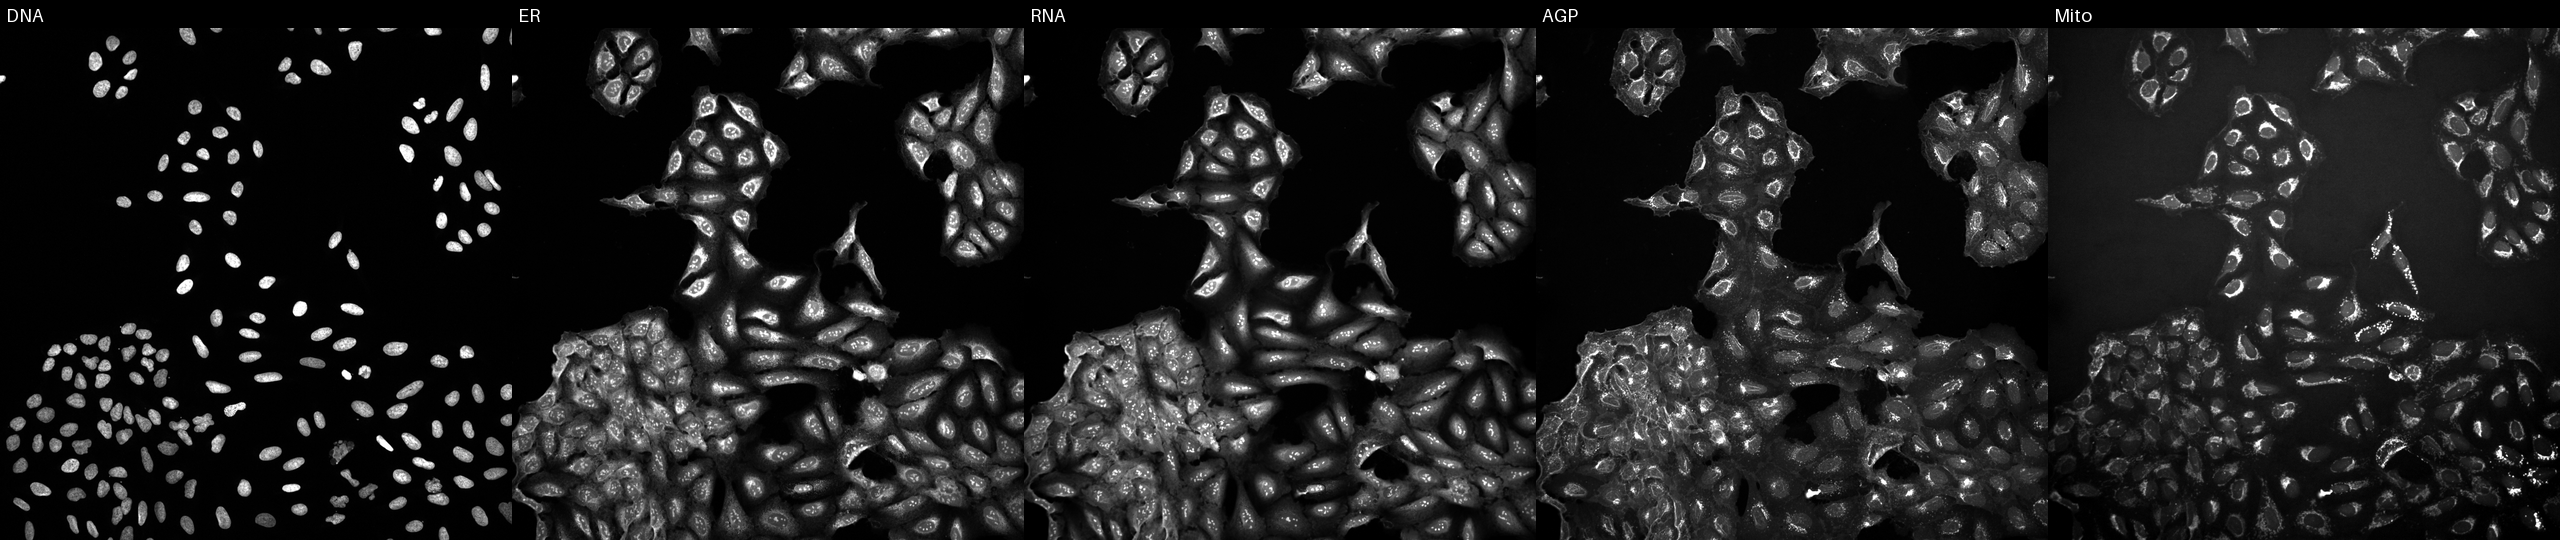
U2OS cells, Cell Painting assay, treated with DMSO vehicle only (negative control). Channels (left→right): Hoechst 33342, concanavalin A, SYTO 14, phalloidin and WGA, MitoTracker. Each panel is percentile-stretched 16-bit fluorescence.